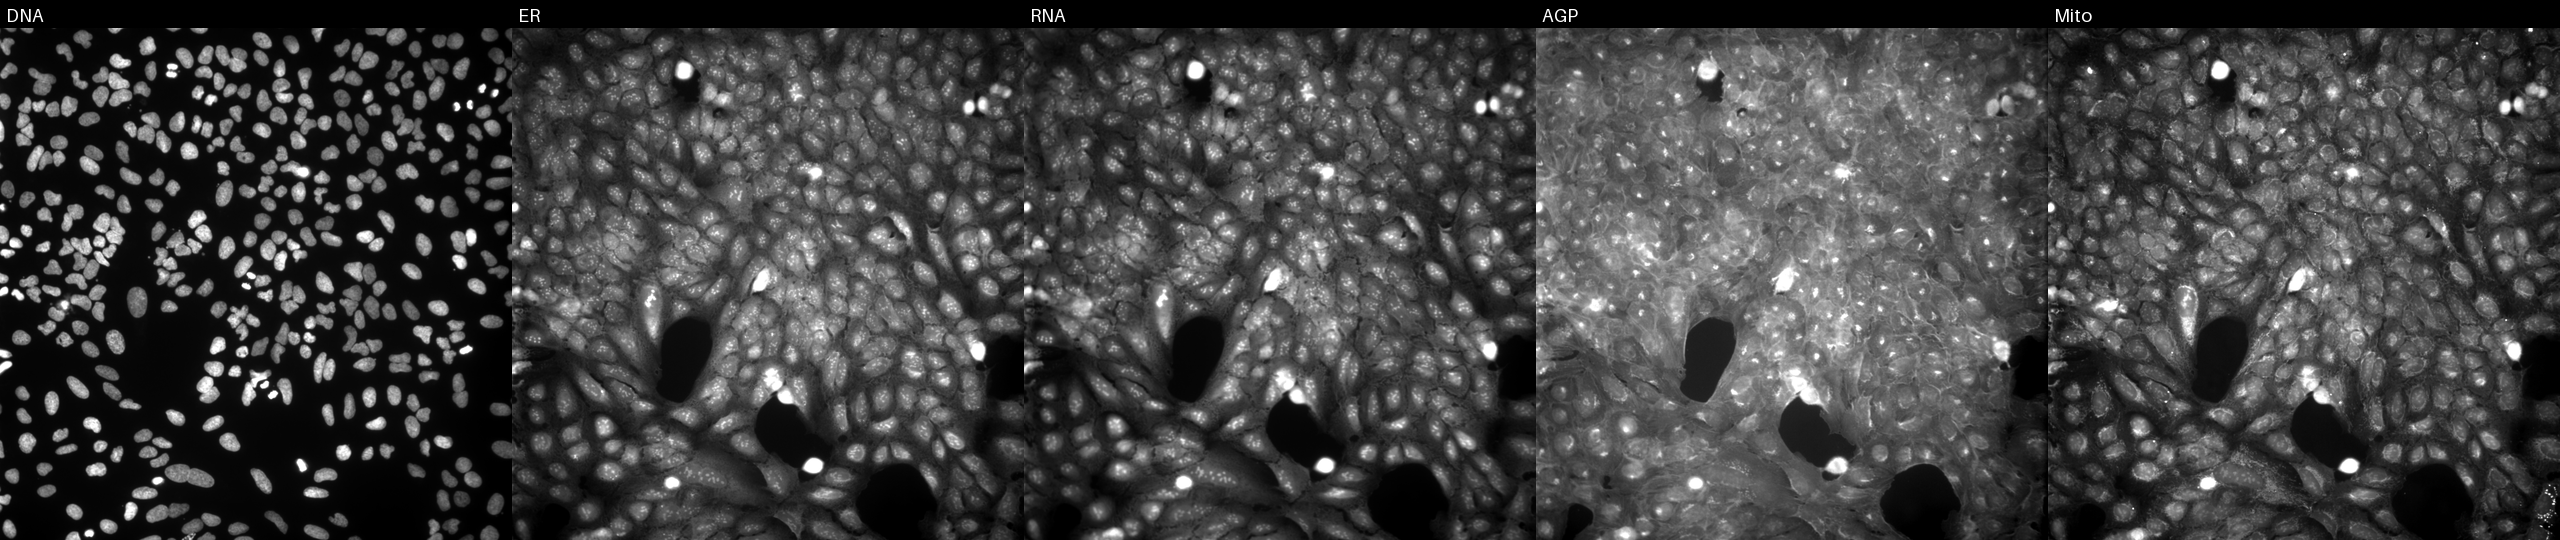
From left to right: Hoechst 33342, concanavalin A, SYTO 14, phalloidin and WGA, MitoTracker. U2OS osteosarcoma cells exposed to a small-molecule compound (InChIKey IKLMVWNXNBFJRE-UHFFFAOYSA-N) (JUMP id JCP2022_035614). Cell Painting assay, JUMP-CP dataset.